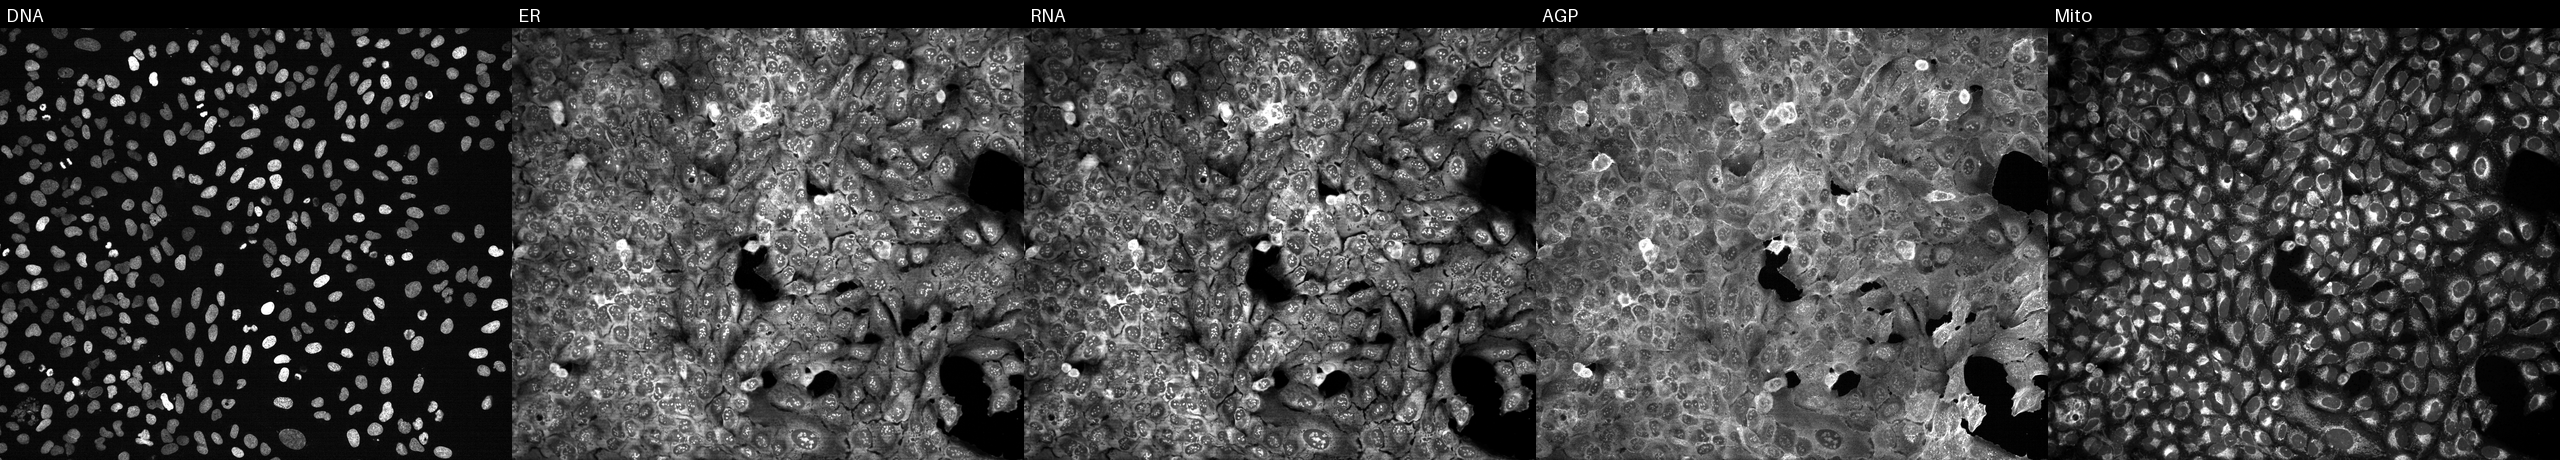
Channels (left→right): DNA (nuclei); ER (endoplasmic reticulum); RNA (nucleoli and cytoplasmic RNA); AGP (actin cytoskeleton, Golgi, and plasma membrane); Mito (mitochondria). U2OS osteosarcoma cells CRISPR-edited to disrupt HMBS (JUMP id JCP2022_803140). Cell Painting assay, JUMP-CP dataset.